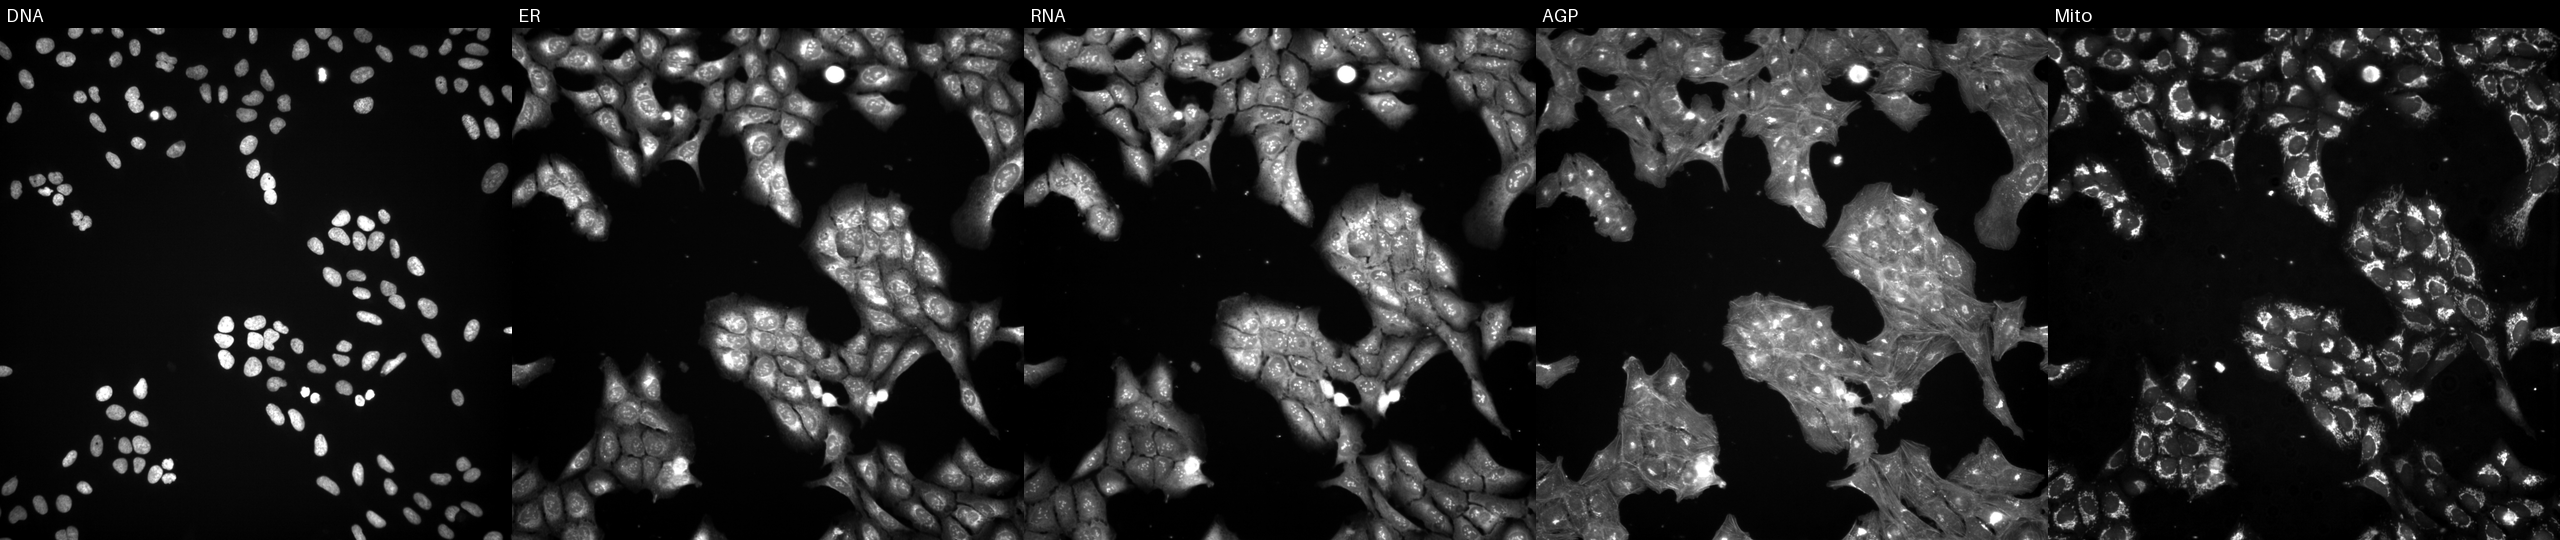
High-content fluorescence microscopy (Cell Painting). Cell line: U2OS. Perturbation: perturbed with a small-molecule compound (InChIKey IVWPZMVLHCWLCG-UHFFFAOYSA-N) (JUMP id JCP2022_037723). The five panels, left to right, show DNA (nuclei); ER (endoplasmic reticulum); RNA (nucleoli and cytoplasmic RNA); AGP (actin cytoskeleton, Golgi, and plasma membrane); Mito (mitochondria).